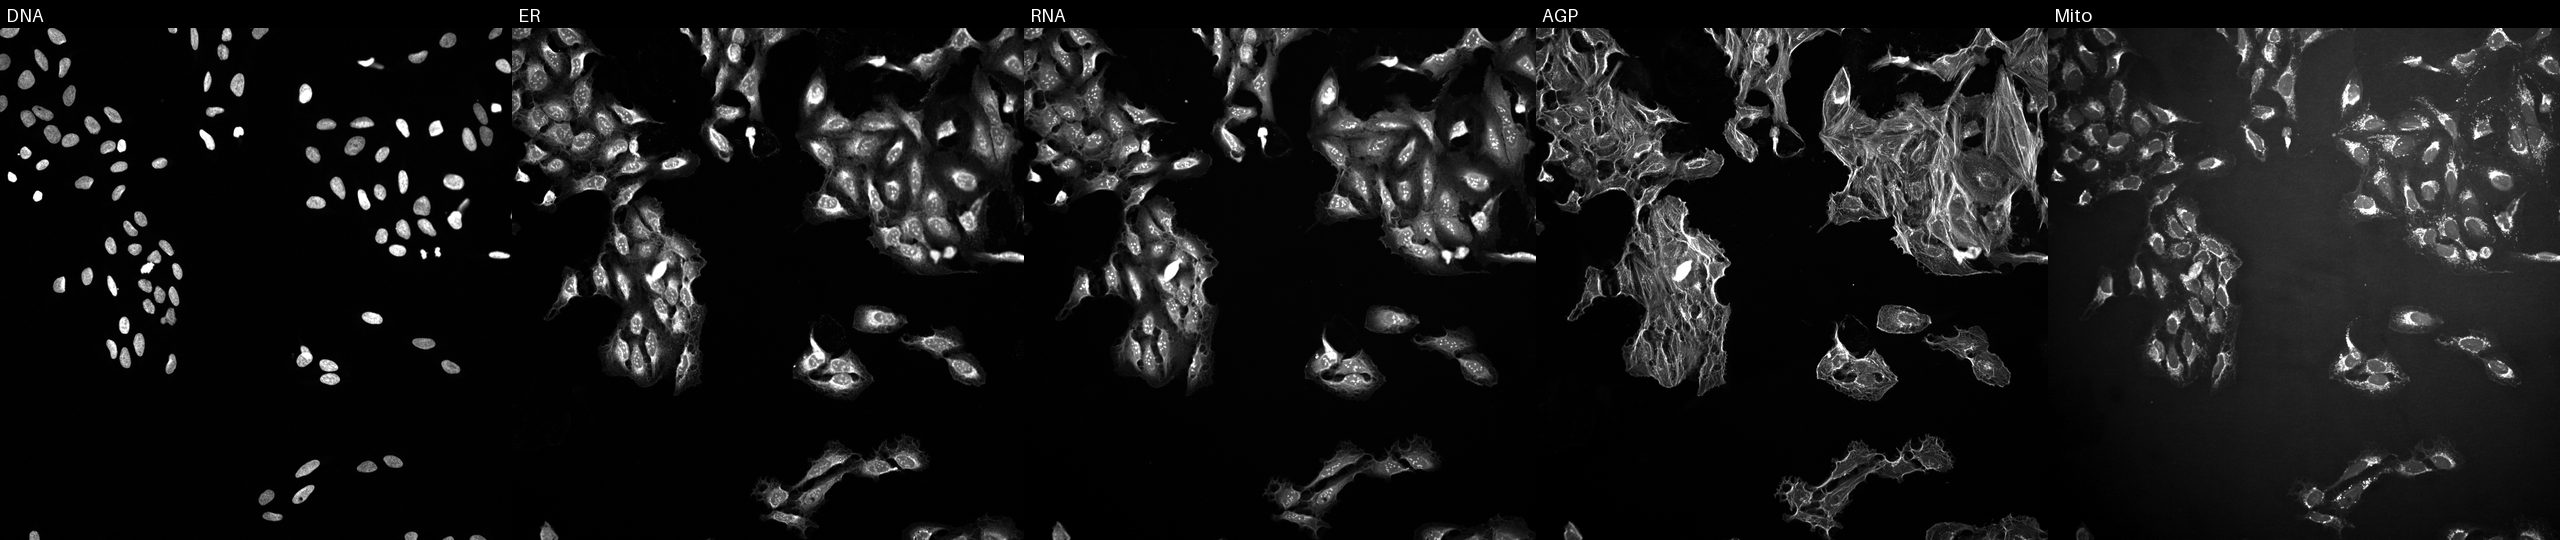
This image strip shows the five Cell Painting channels for a single field of U2OS cells treated with DMSO vehicle only (negative control) (JUMP id JCP2022_033924). From left to right: DNA (nuclei); ER (endoplasmic reticulum); RNA (nucleoli and cytoplasmic RNA); AGP (actin cytoskeleton, Golgi, and plasma membrane); Mito (mitochondria). Source 10, plate Dest210727-153003, well E13.